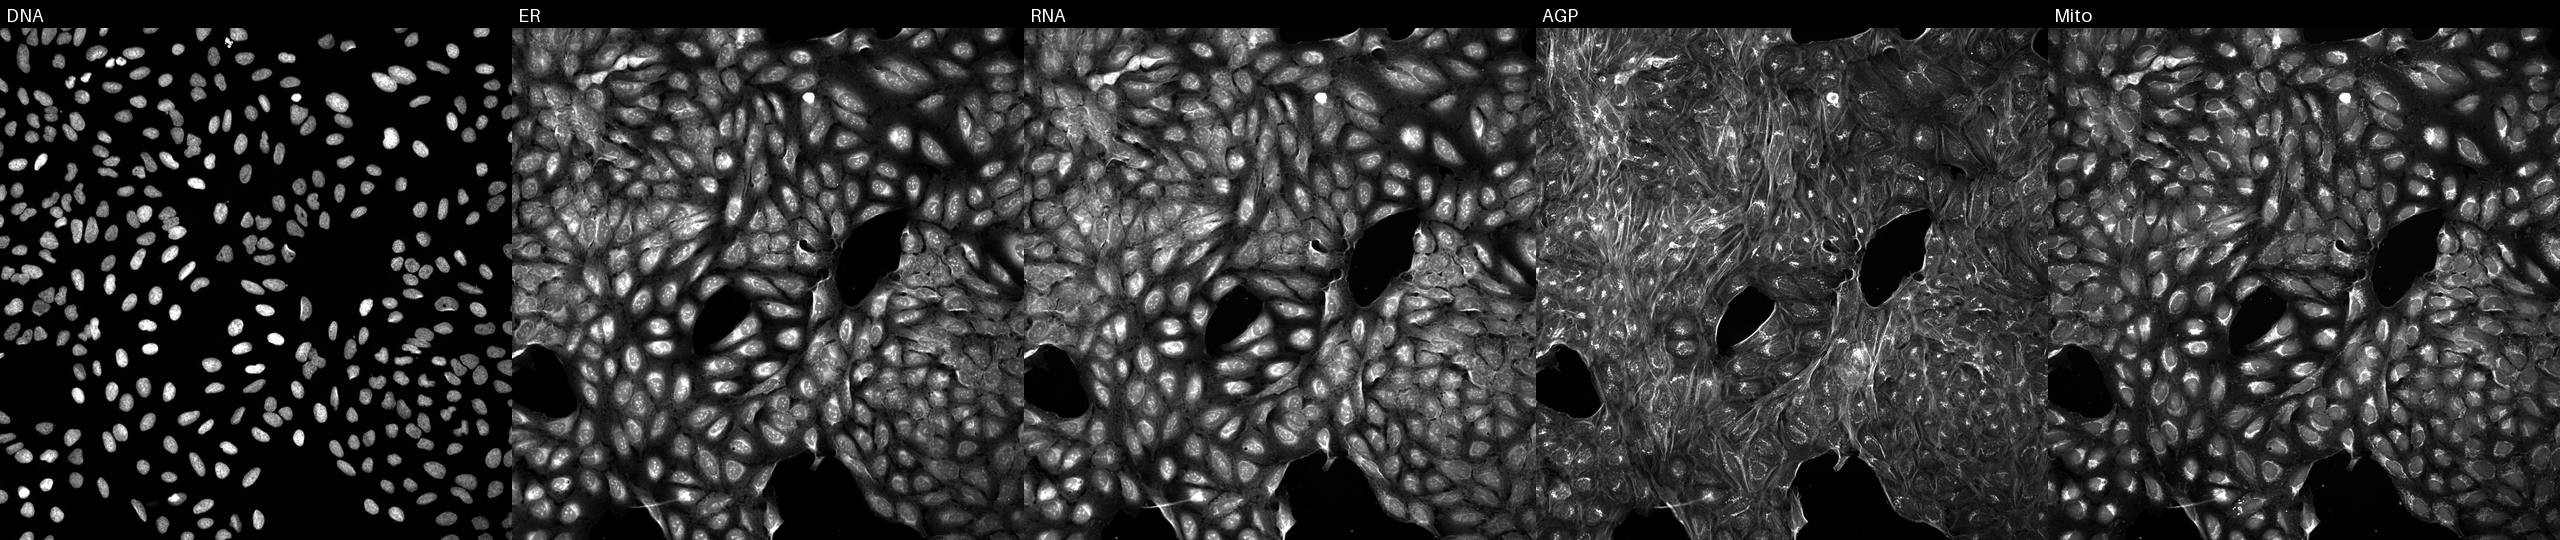
This image strip shows the five Cell Painting channels for a single field of U2OS cells perturbed with a small-molecule compound (InChIKey PJUNZACVOHYEAZ-UHFFFAOYSA-N). The five panels, left to right, show DNA, ER, RNA, AGP, and Mito. Source 5, plate APTJUM106, well L20.